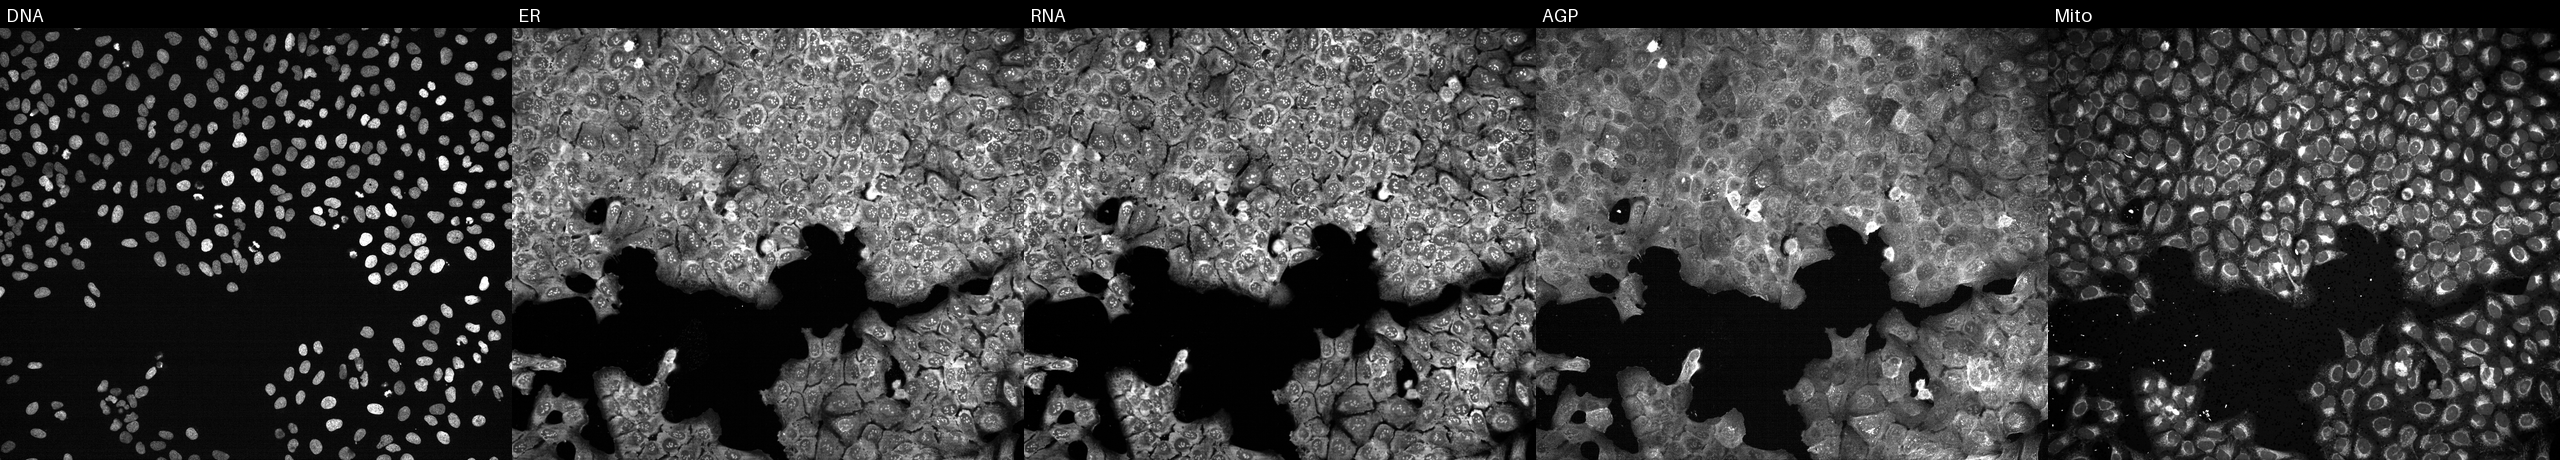
High-content fluorescence microscopy (Cell Painting). Cell line: U2OS. Perturbation: with no CRISPR guide (negative control) (JUMP id JCP2022_800001). Channels (left→right): Hoechst 33342, concanavalin A, SYTO 14, phalloidin and WGA, MitoTracker. Source 13, plate CP-CC9-R2-01, well K02.